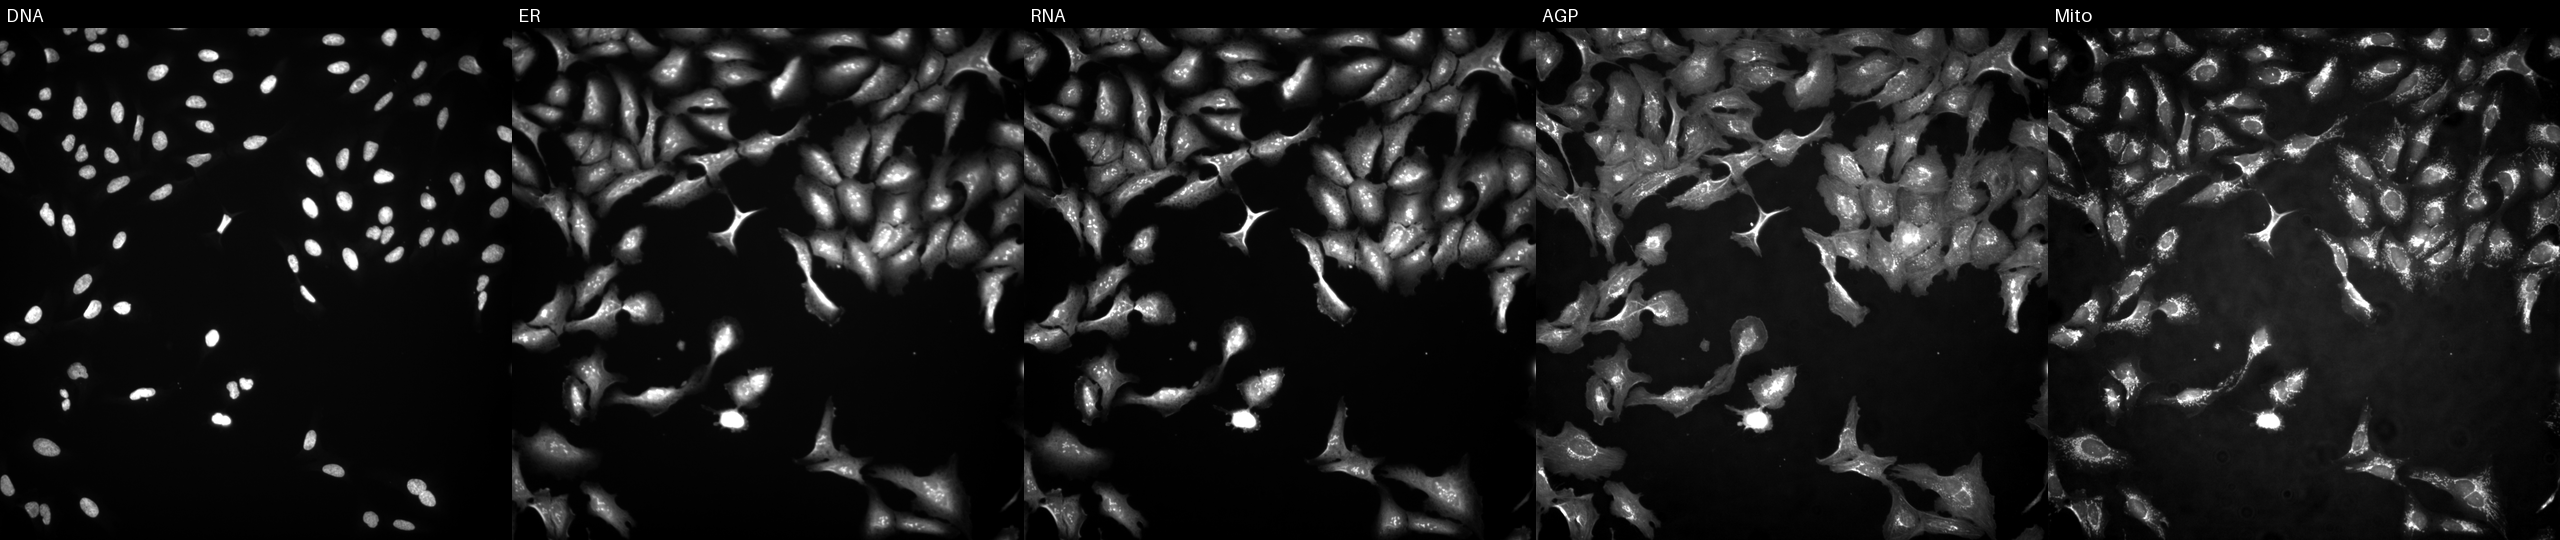
JUMP Cell Painting — ORF plate. U2OS cells with OVCA2 overexpressed (ORF) (JUMP id JCP2022_904483). From left to right: DNA (nuclei); ER (endoplasmic reticulum); RNA (nucleoli and cytoplasmic RNA); AGP (actin cytoskeleton, Golgi, and plasma membrane); Mito (mitochondria). Source 4, plate BR00117035, well I08.